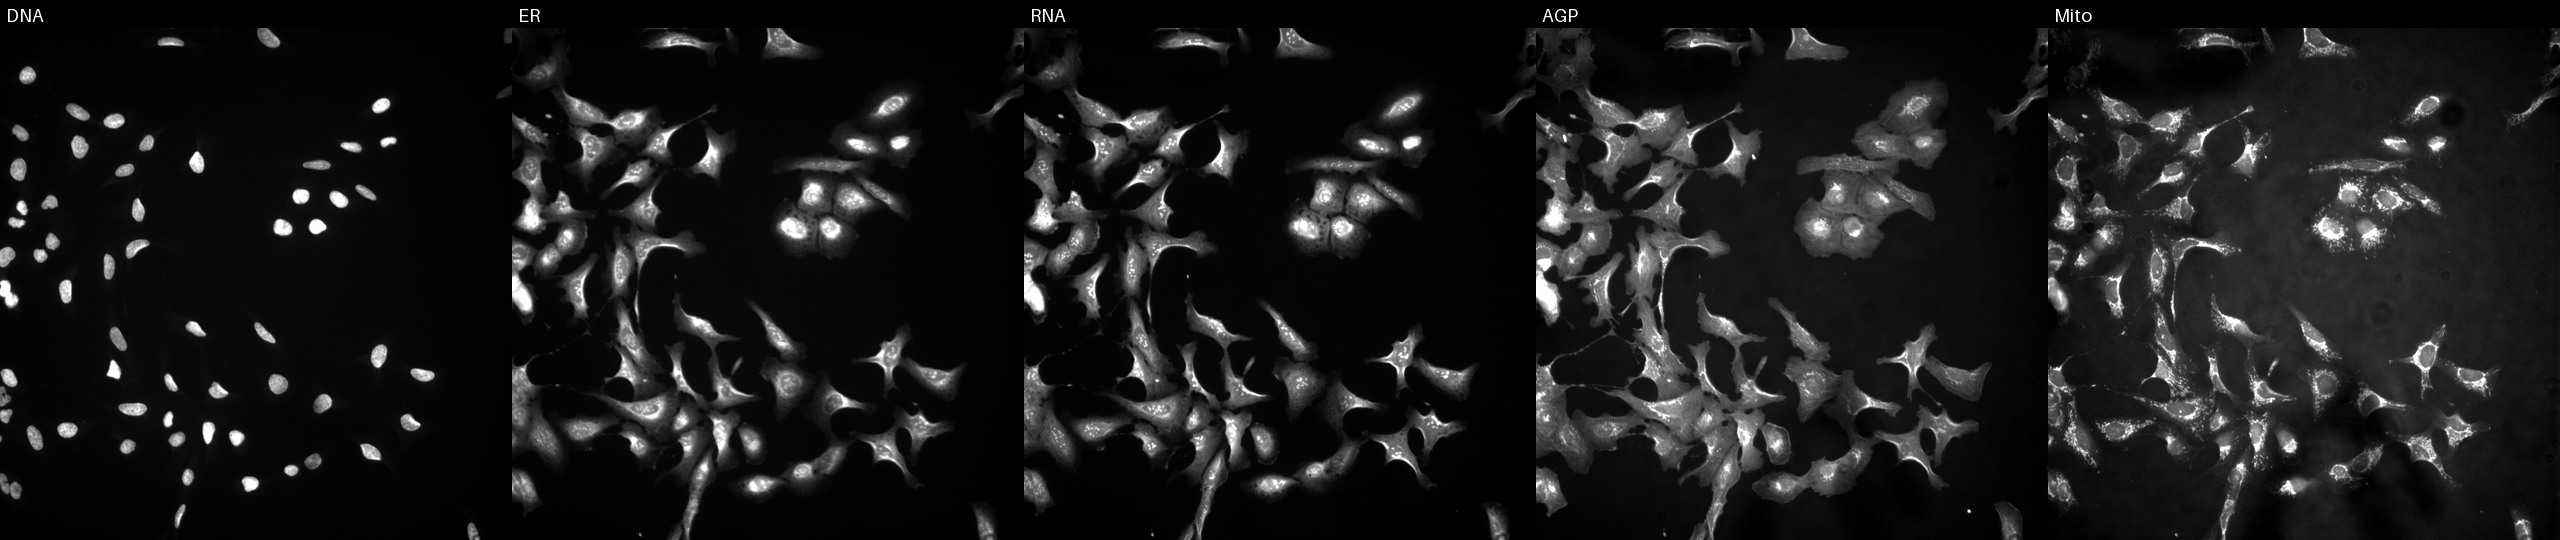
This image strip shows the five Cell Painting channels for a single field of U2OS cells overexpressing COPZ1 via ORF transduction. Panels show, left to right, Hoechst 33342, concanavalin A, SYTO 14, phalloidin and WGA, MitoTracker.